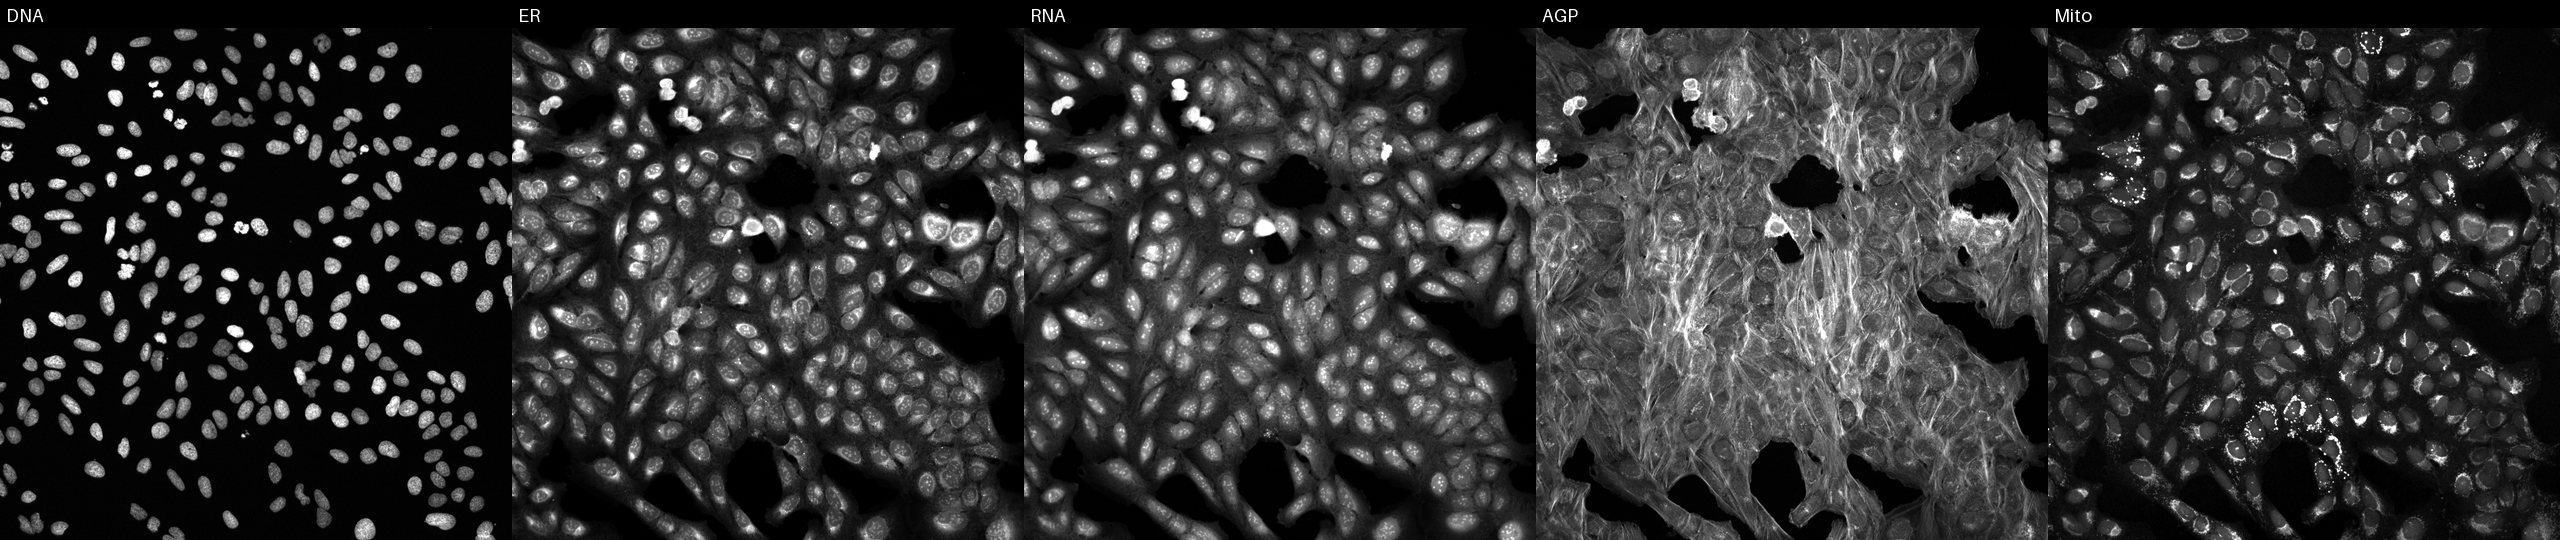
This image strip shows the five Cell Painting channels for a single field of U2OS cells exposed to a small-molecule compound (InChIKey QWODMRKTFRSOLU-UHFFFAOYSA-N). Channels (left→right): DNA (nuclei); ER (endoplasmic reticulum); RNA (nucleoli and cytoplasmic RNA); AGP (actin cytoskeleton, Golgi, and plasma membrane); Mito (mitochondria). Source 6, plate 110000293083, well C03.